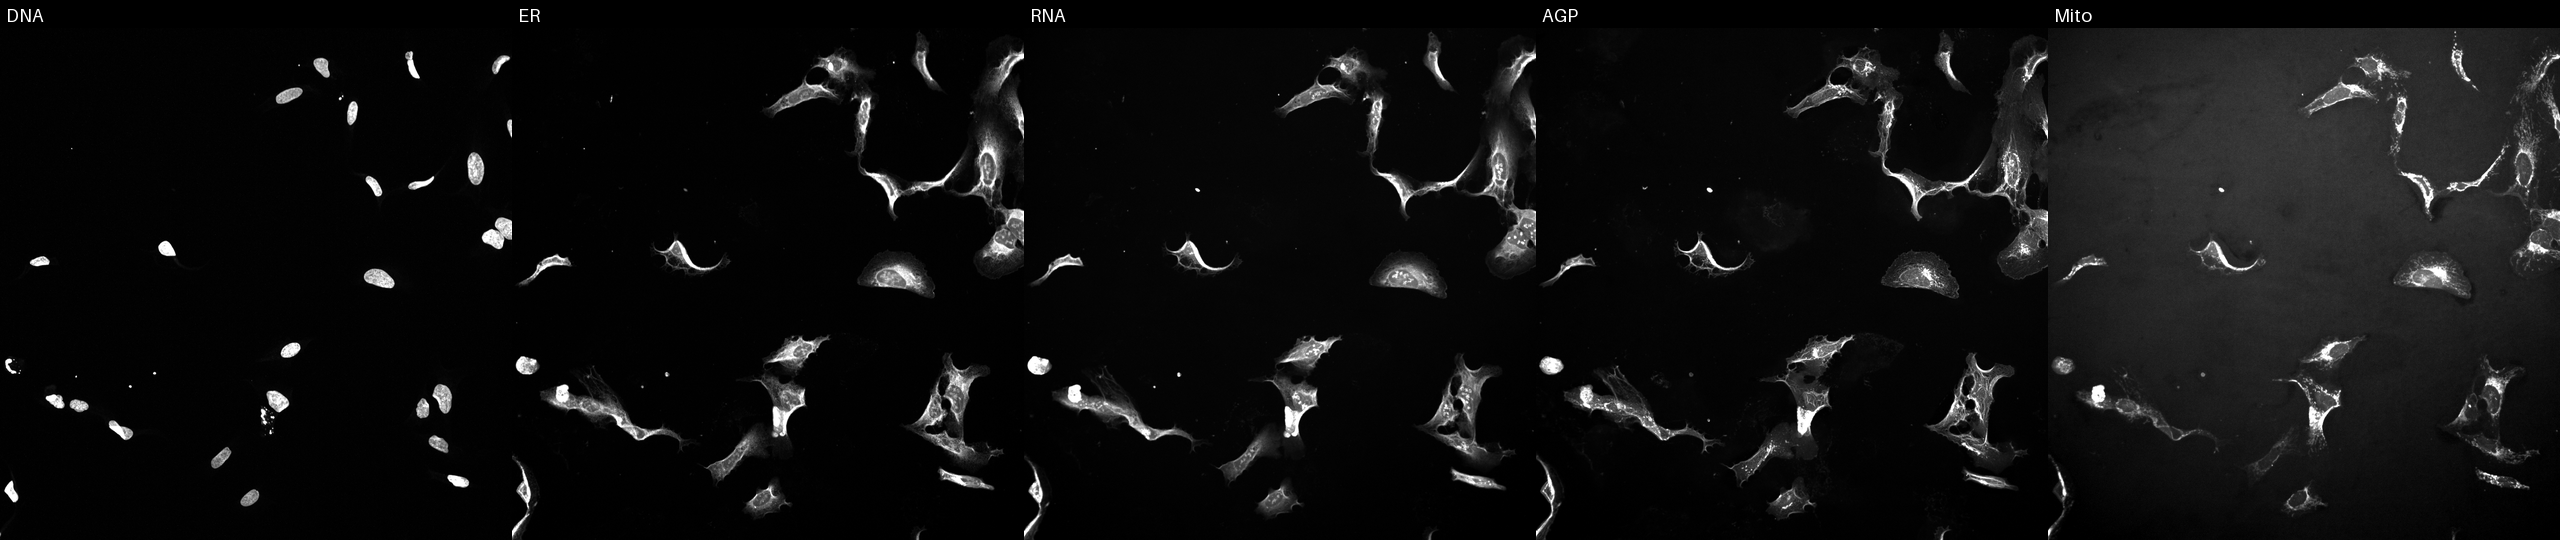
This image strip shows the five Cell Painting channels for a single field of U2OS cells treated with a small-molecule compound (JUMP id JCP2022_032771). The five panels, left to right, show DNA, ER, RNA, AGP, and Mito. Source 10, plate Dest210803-153958, well D05.